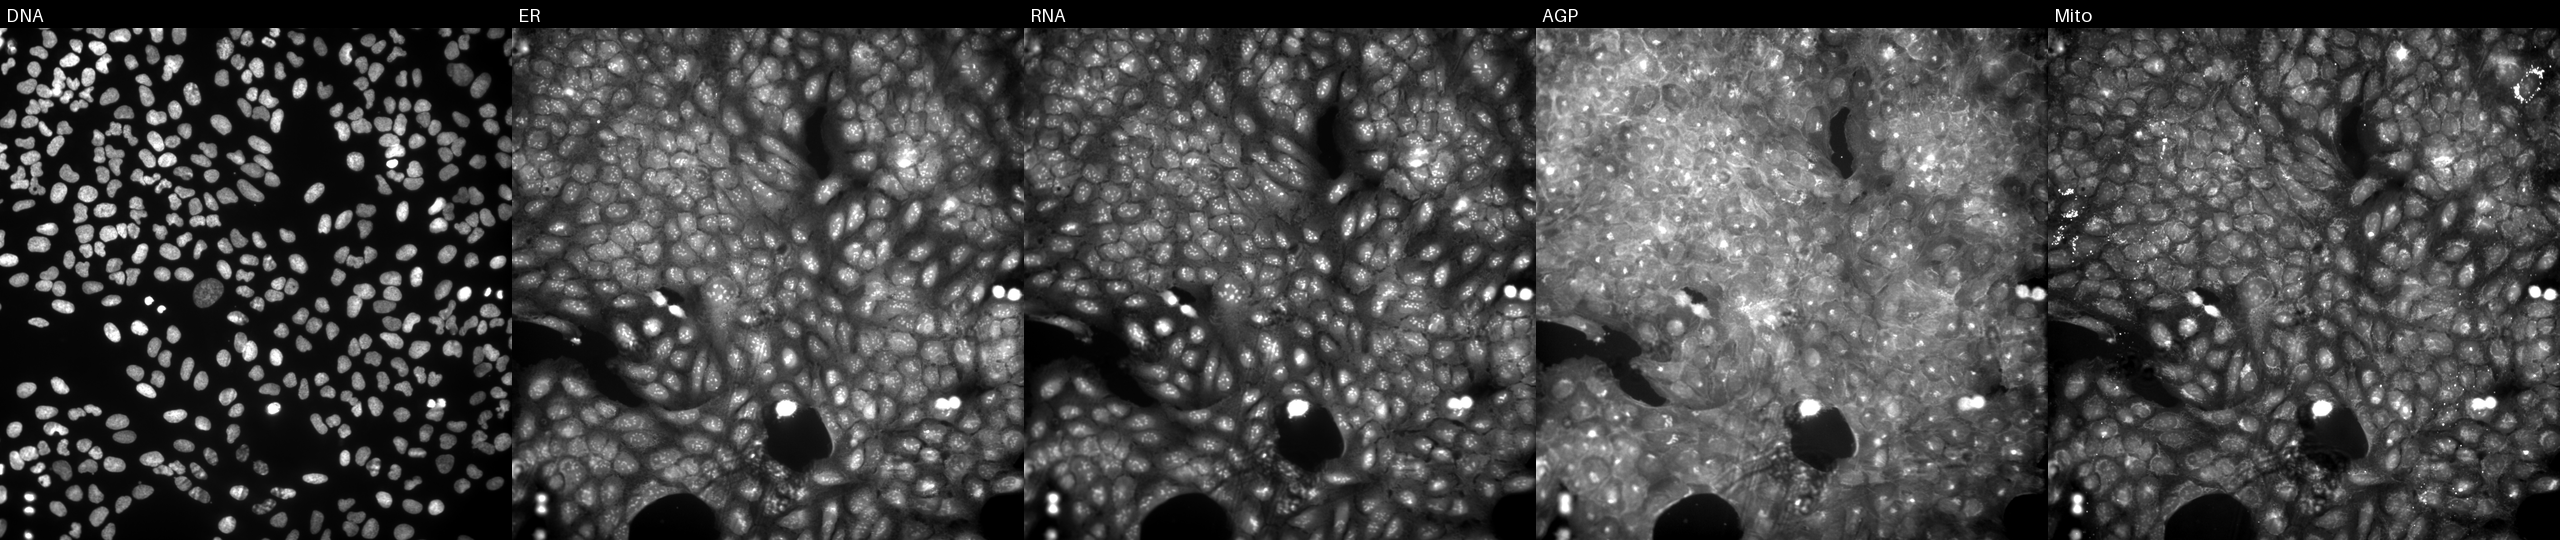
U2OS cells, Cell Painting assay, perturbed with a small-molecule compound (InChIKey GAKVKNCTTAVVDA-UHFFFAOYSA-N). Channels (left→right): DNA, ER, RNA, AGP, and Mito. Each panel is percentile-stretched 16-bit fluorescence.